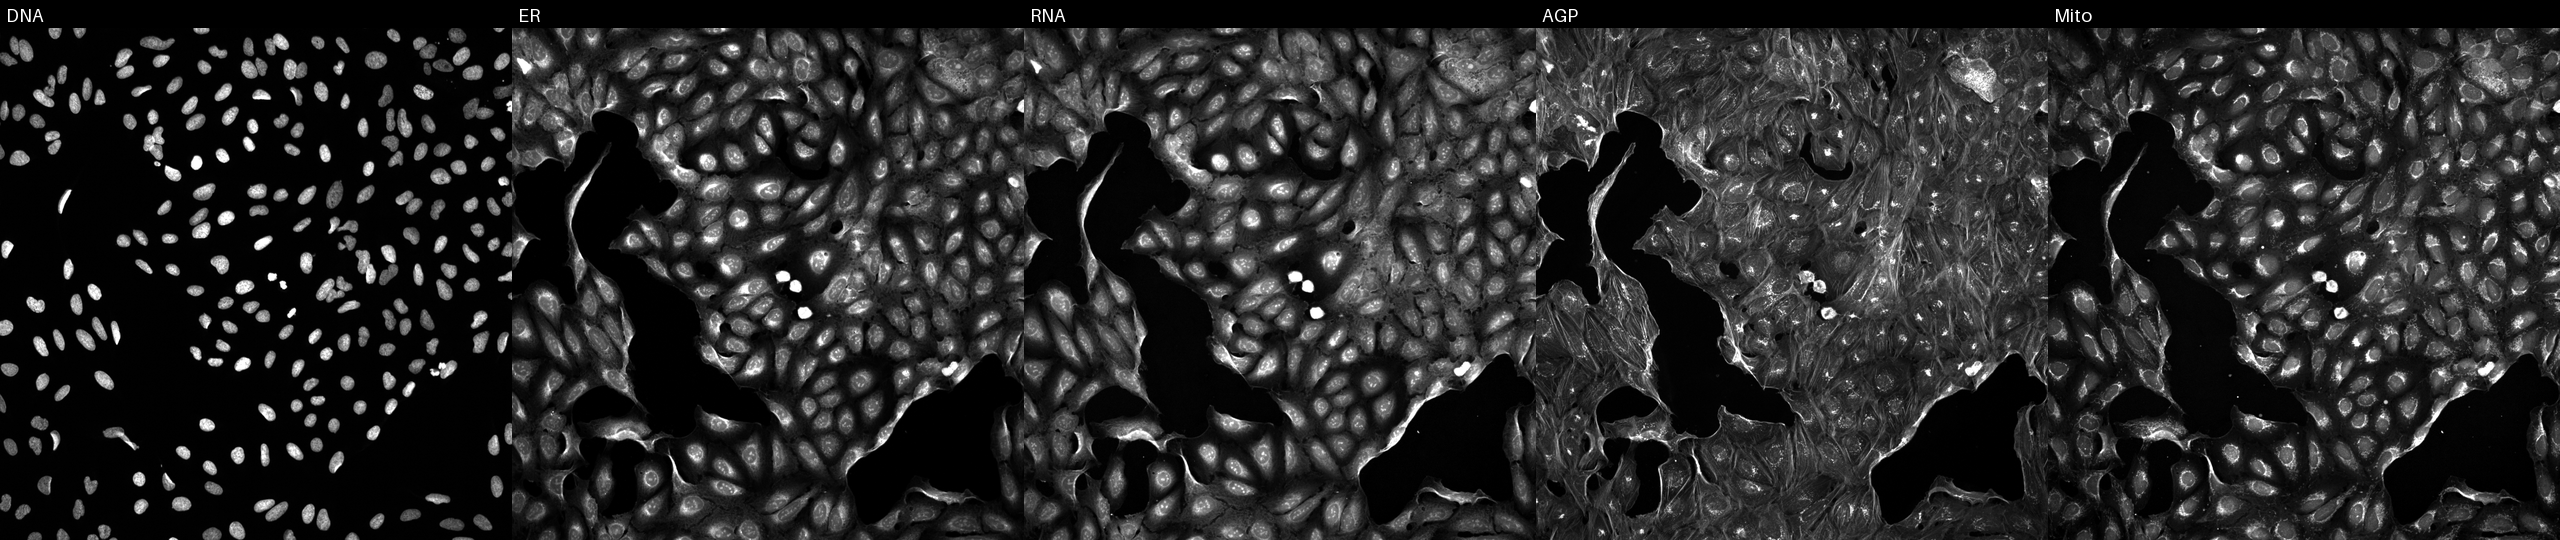
Five-channel Cell Painting image of U2OS cells treated with DMSO vehicle only (negative control). From left to right: DNA (nuclei); ER (endoplasmic reticulum); RNA (nucleoli and cytoplasmic RNA); AGP (actin cytoskeleton, Golgi, and plasma membrane); Mito (mitochondria).